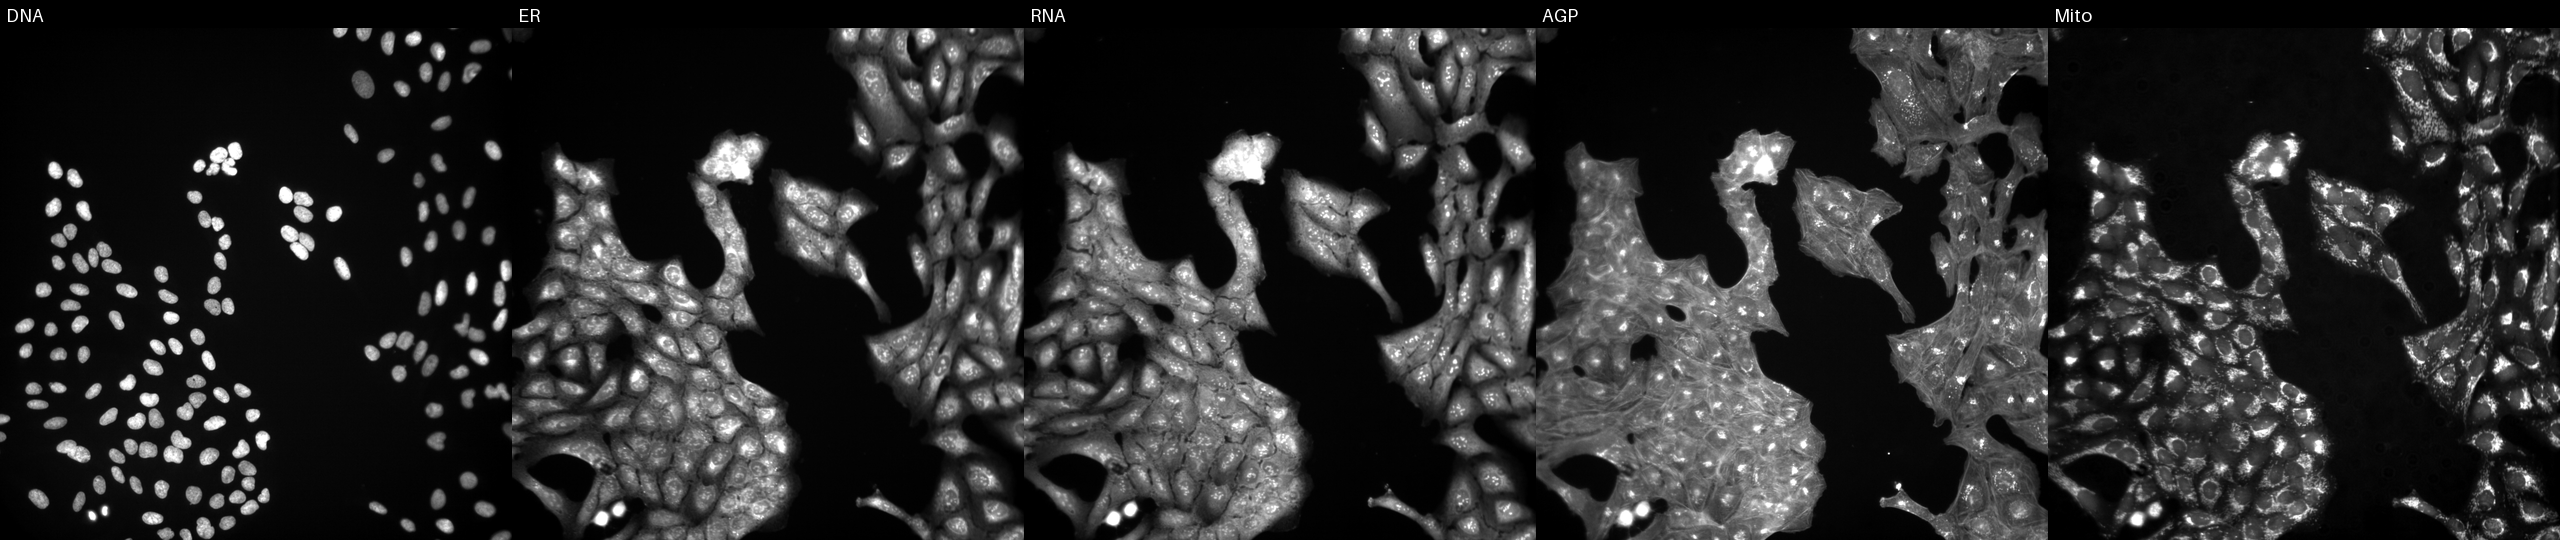
JUMP Cell Painting — COMPOUND plate. U2OS cells exposed to the positive-control compound quinidine. The five panels, left to right, show DNA, ER, RNA, AGP, and Mito.